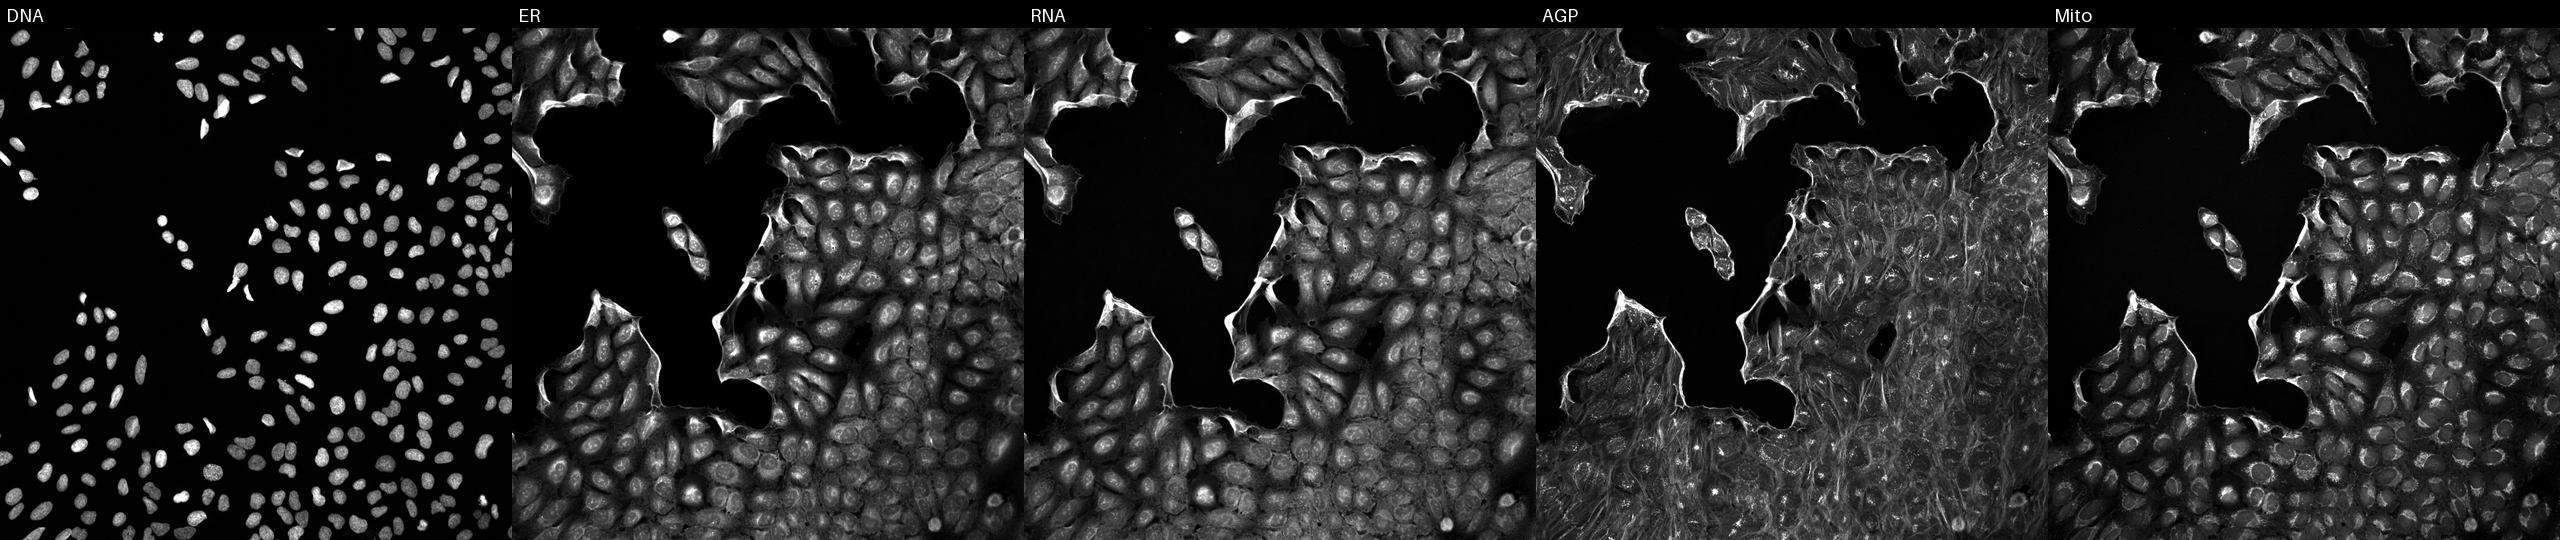
Channels (left→right): DNA (nuclei); ER (endoplasmic reticulum); RNA (nucleoli and cytoplasmic RNA); AGP (actin cytoskeleton, Golgi, and plasma membrane); Mito (mitochondria). U2OS osteosarcoma cells perturbed with a small-molecule compound (InChIKey HQGWKNGAKBPTBX-UHFFFAOYSA-N) (JUMP id JCP2022_031861). Cell Painting assay, JUMP-CP dataset.